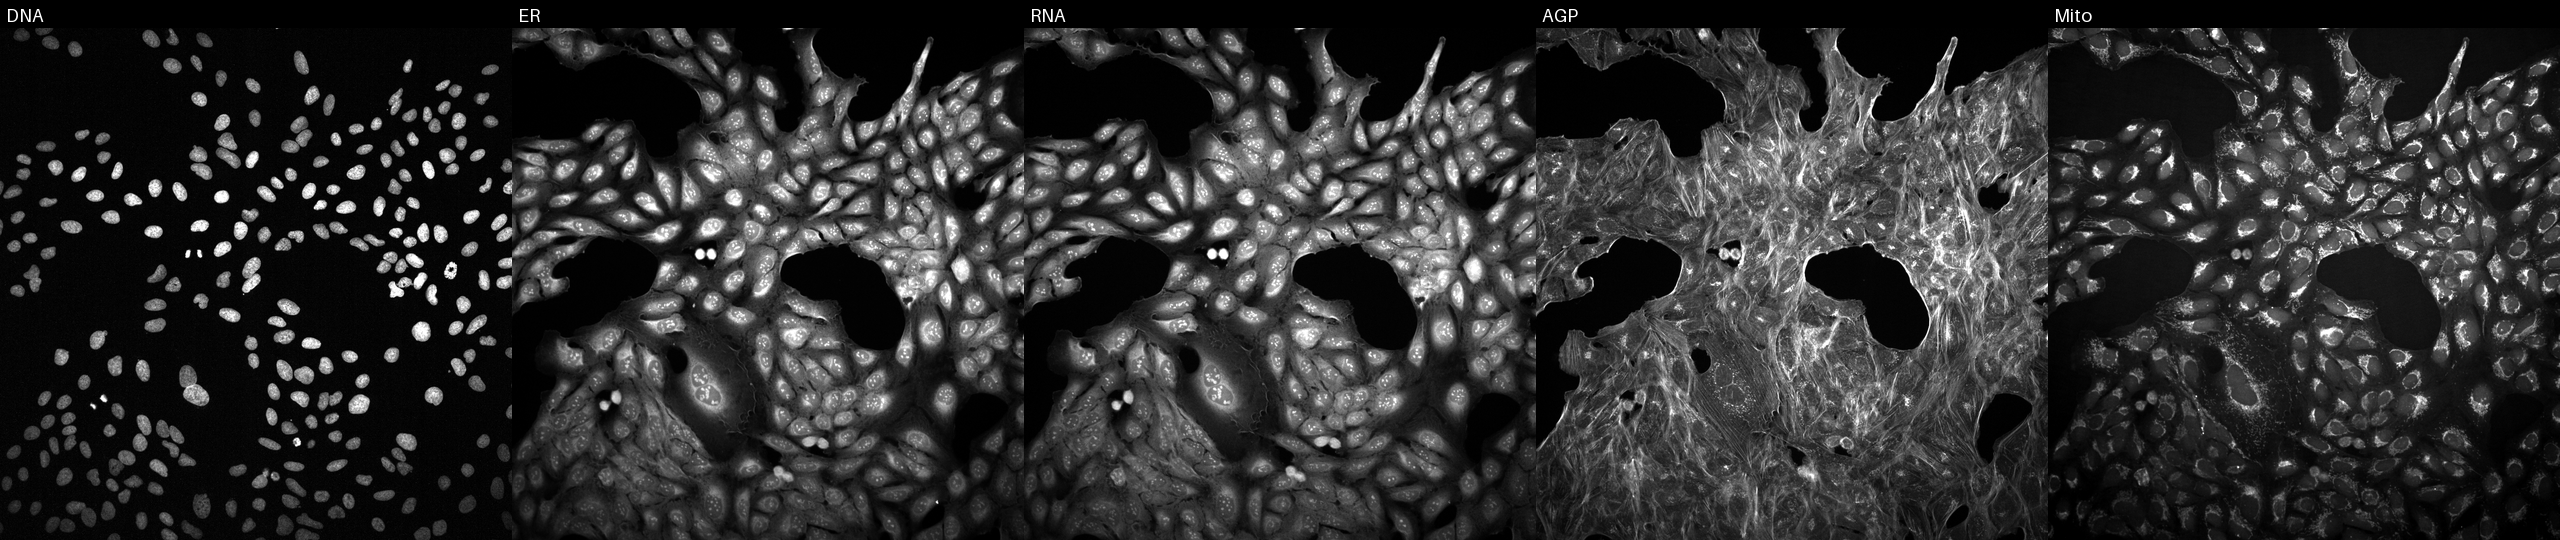
JUMP Cell Painting — TARGET2 plate. U2OS cells treated with a small-molecule compound (InChIKey FPVKHBSQESCIEP-UHFFFAOYSA-N) (JUMP id JCP2022_022191). From left to right: Hoechst 33342, concanavalin A, SYTO 14, phalloidin and WGA, MitoTracker.